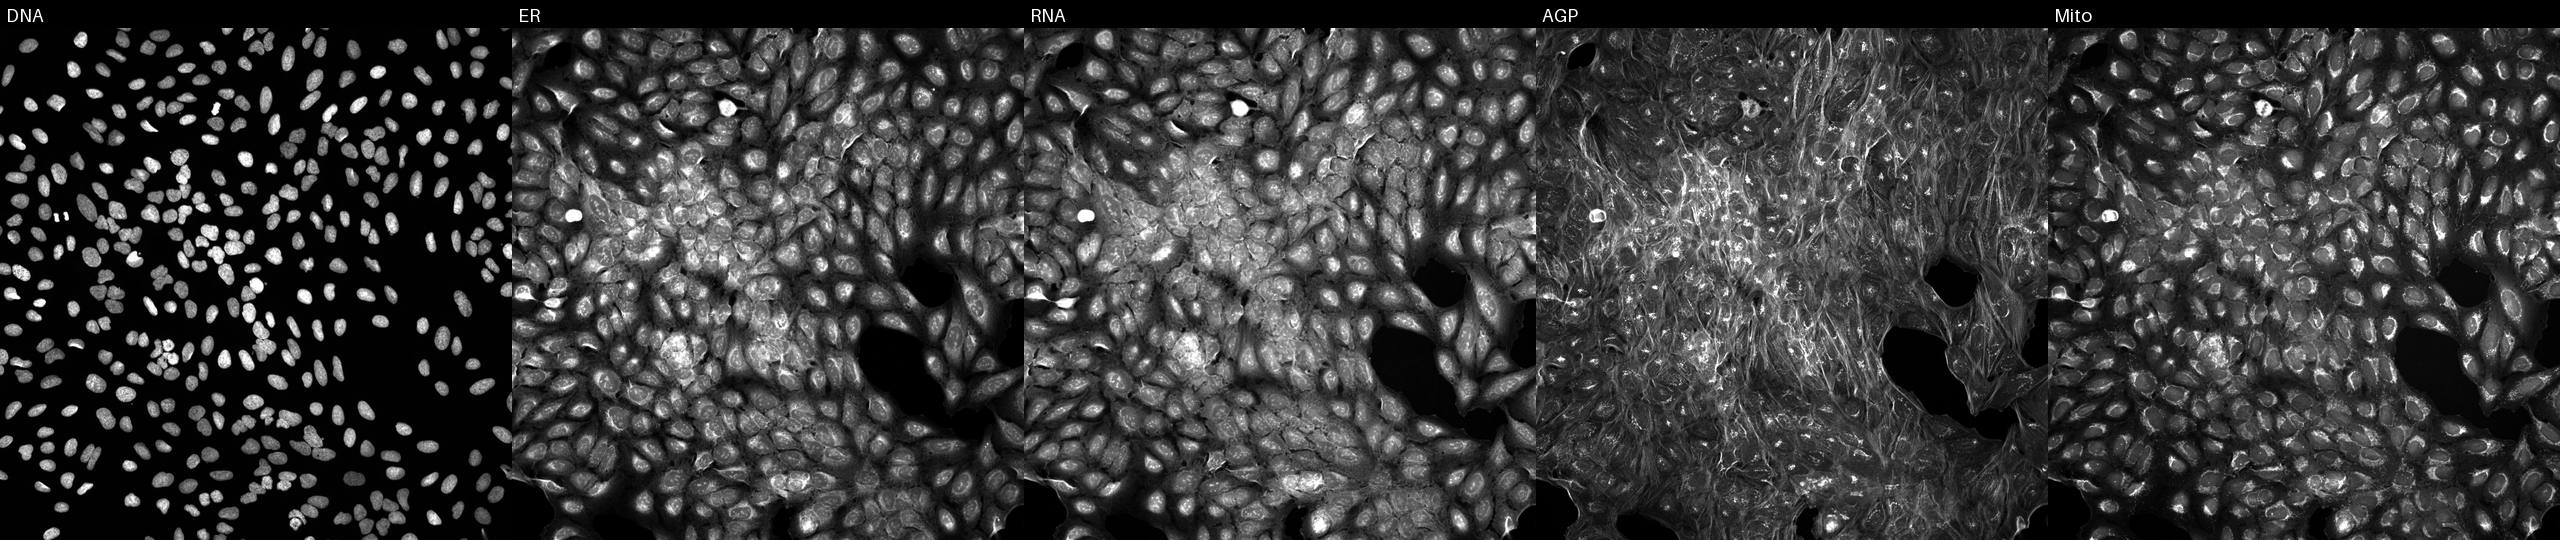
This image strip shows the five Cell Painting channels for a single field of U2OS cells exposed to a small-molecule compound. Panels show, left to right, DNA (nuclei); ER (endoplasmic reticulum); RNA (nucleoli and cytoplasmic RNA); AGP (actin cytoskeleton, Golgi, and plasma membrane); Mito (mitochondria).